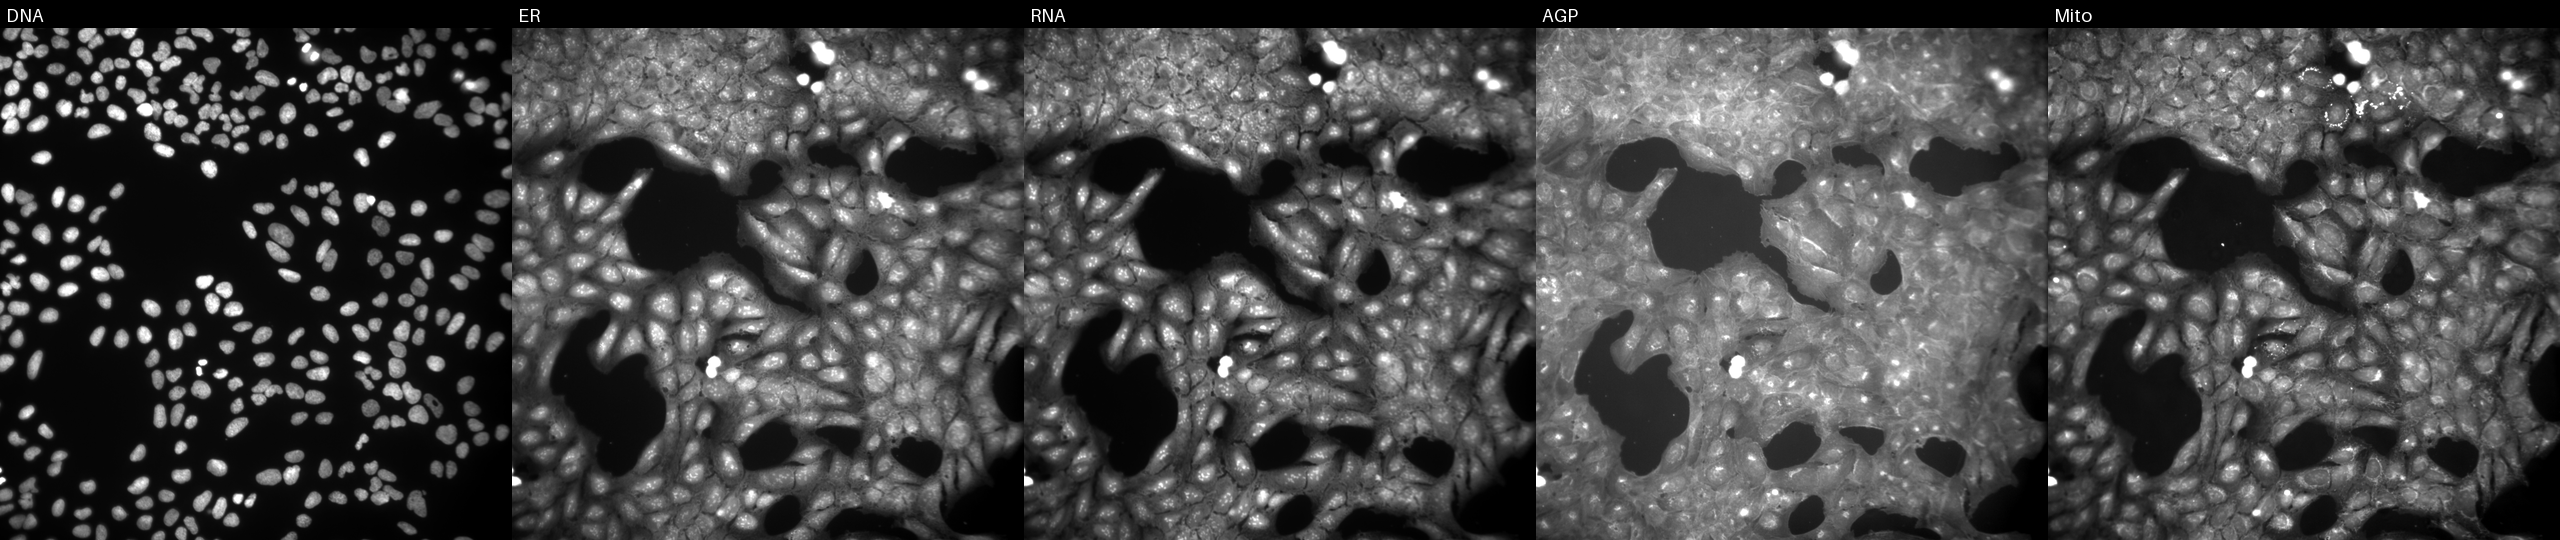
From left to right: DNA, ER, RNA, AGP, and Mito. U2OS osteosarcoma cells treated with a small-molecule compound (InChIKey KINUCWHRJPFQQY-UHFFFAOYSA-N) [SMILES: O=[N+]([O-])c1ccc(-c2cnc3ccccc3n2)cc1]. Cell Painting assay, JUMP-CP dataset. Source 9, plate GR00003381, well E44.